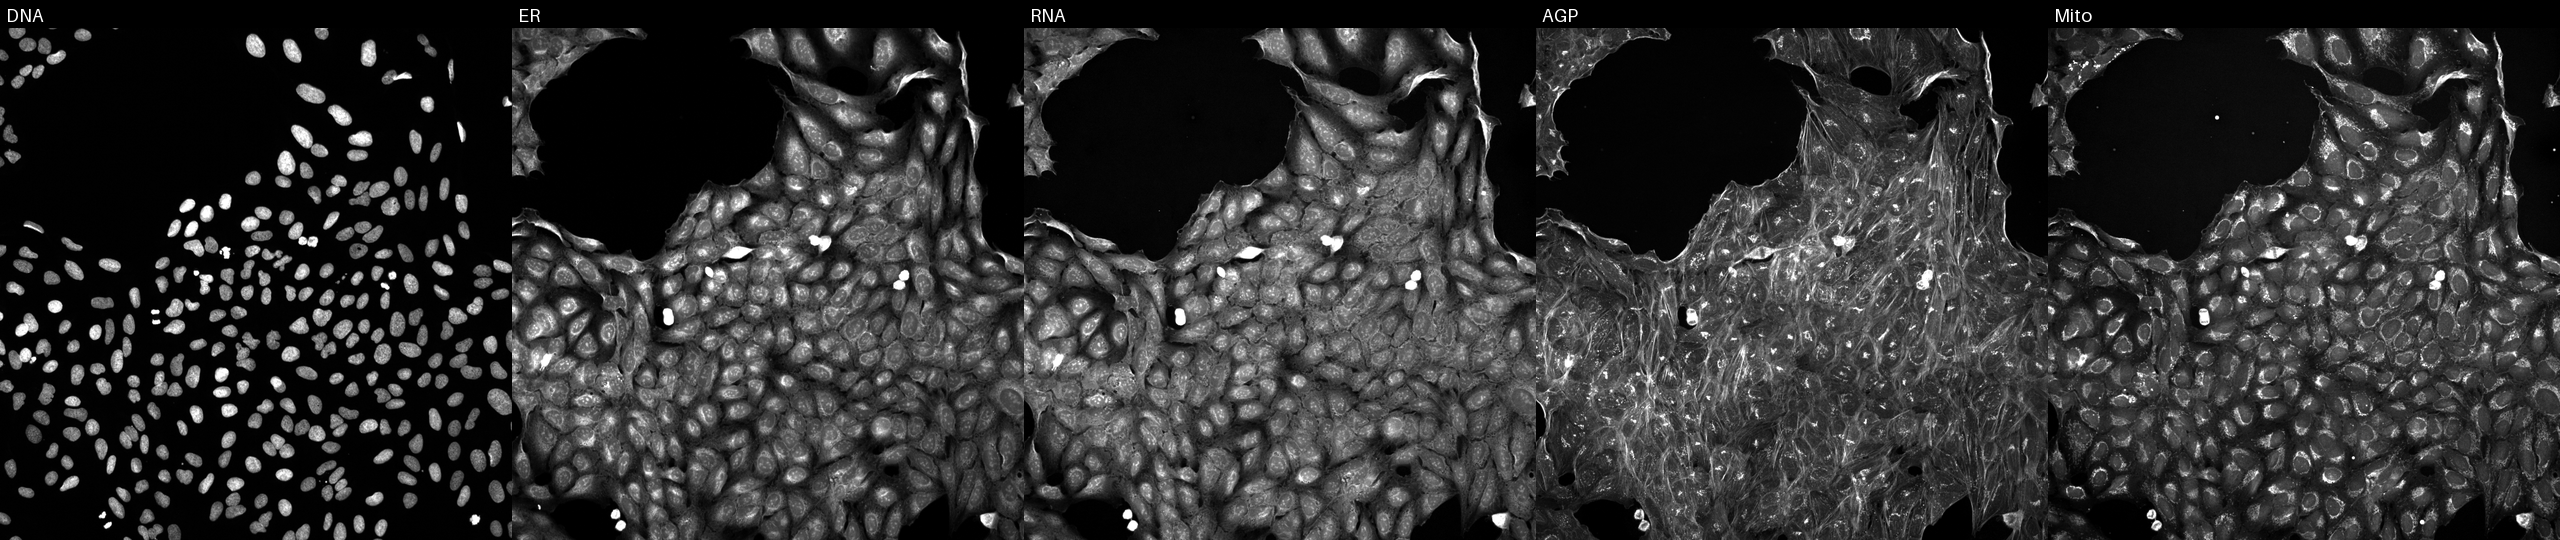
U2OS cells, Cell Painting assay, treated with a small-molecule compound (InChIKey JVCWPUFNLFSKFS-UHFFFAOYSA-N) (JUMP id JCP2022_042332). From left to right: DNA (nuclei); ER (endoplasmic reticulum); RNA (nucleoli and cytoplasmic RNA); AGP (actin cytoskeleton, Golgi, and plasma membrane); Mito (mitochondria). Each panel is percentile-stretched 16-bit fluorescence.